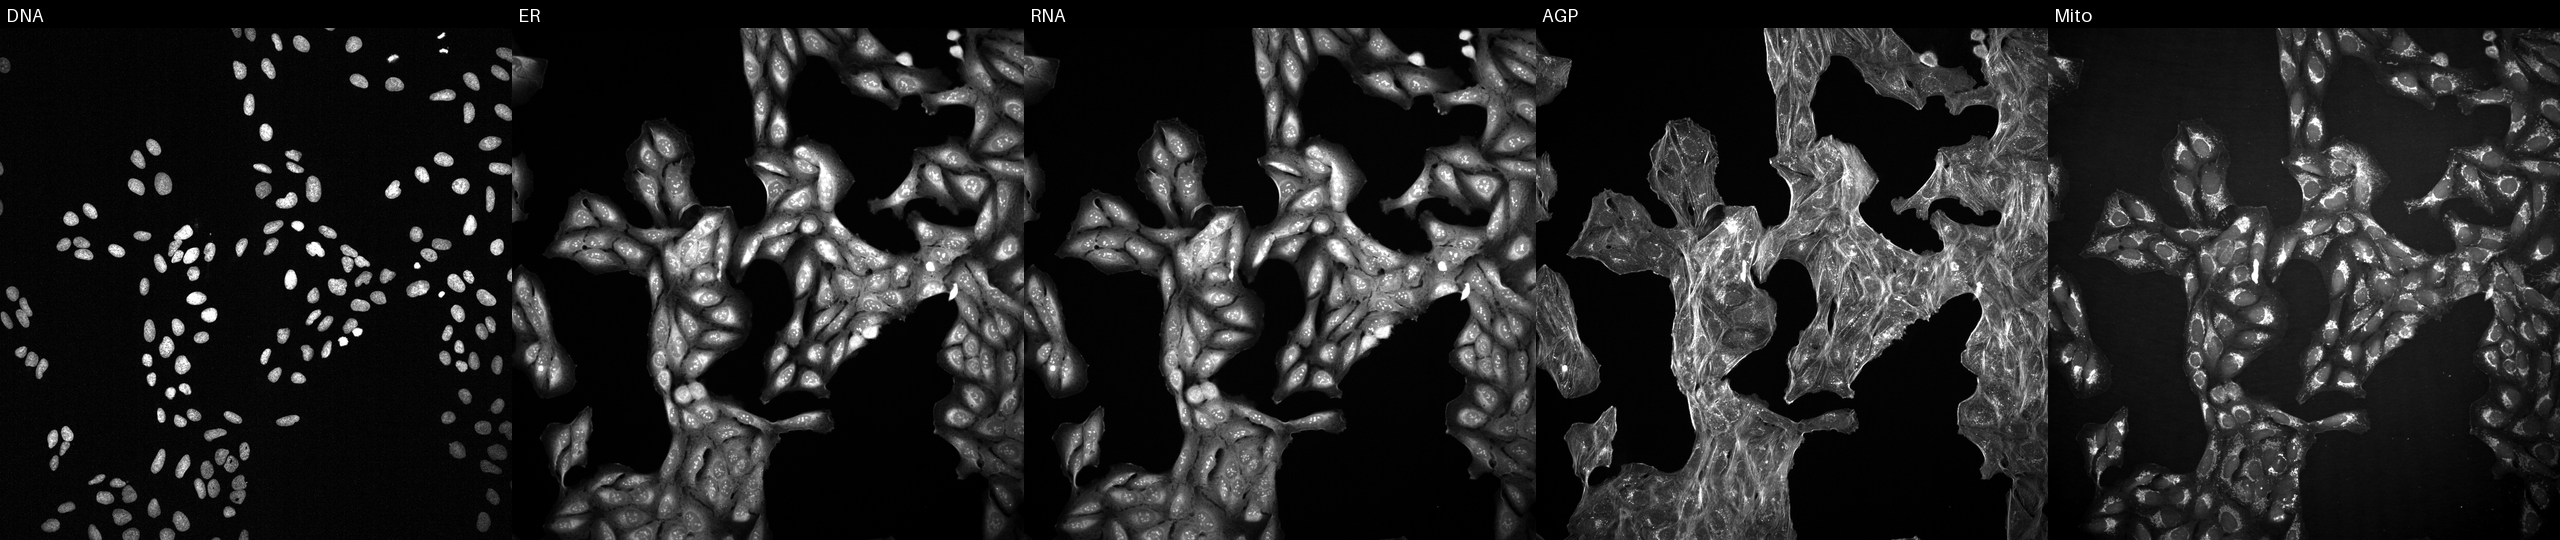
This image strip shows the five Cell Painting channels for a single field of U2OS cells treated with a small-molecule compound (InChIKey TXUZVZSFRXZGTL-UHFFFAOYSA-N). From left to right: DNA, ER, RNA, AGP, and Mito. Source 2, plate 1053600674, well C15.